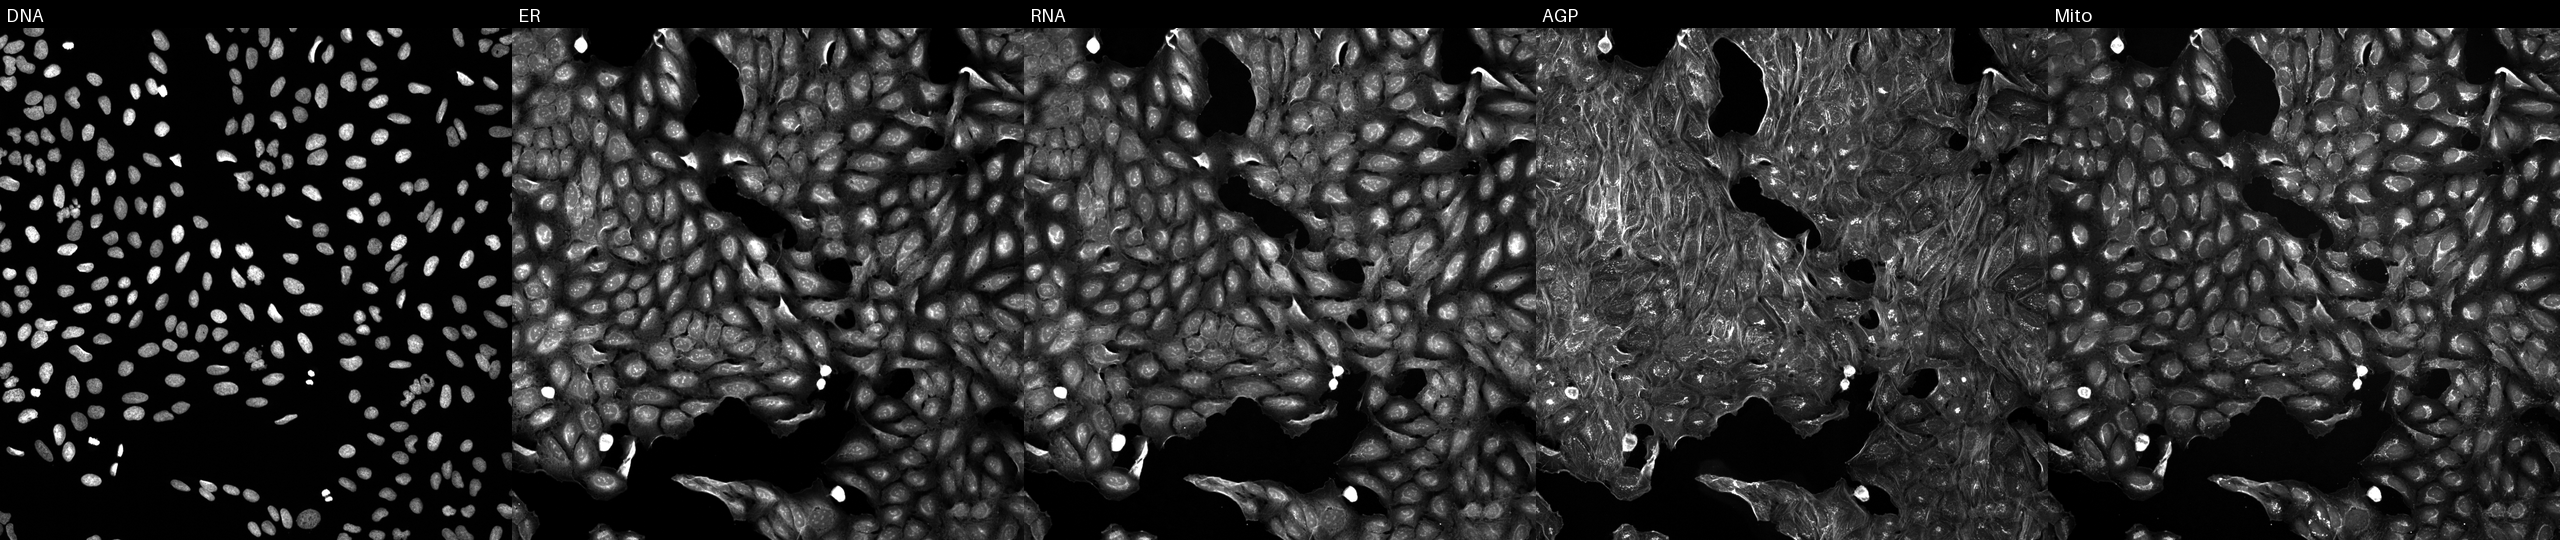
JUMP Cell Painting — COMPOUND plate. U2OS cells treated with a small-molecule compound (InChIKey YTDITFRQKVWDNB-UHFFFAOYSA-N) [SMILES: CCc1ccccc1N=c1[nH]c(CN2CCN(CC3CCCO3)CC2)nc(=N)[nH]1]. Panels show, left to right, DNA (nuclei); ER (endoplasmic reticulum); RNA (nucleoli and cytoplasmic RNA); AGP (actin cytoskeleton, Golgi, and plasma membrane); Mito (mitochondria). Source 5, plate APTJUM105, well B05.